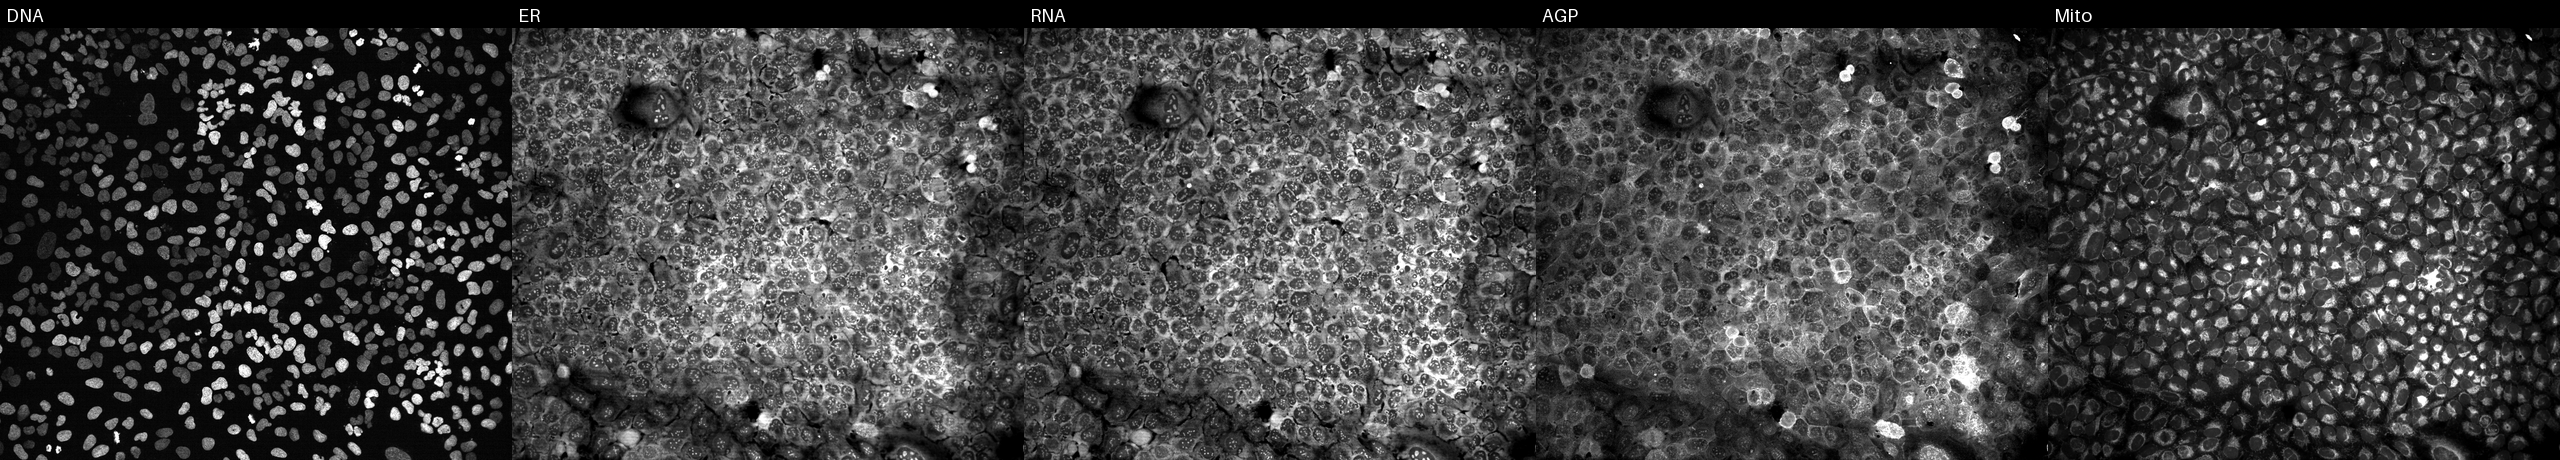
U2OS cells, Cell Painting assay, following CRISPR knockout of MAN2A2 (JUMP id JCP2022_803967). From left to right: Hoechst 33342, concanavalin A, SYTO 14, phalloidin and WGA, MitoTracker. Each panel is percentile-stretched 16-bit fluorescence.